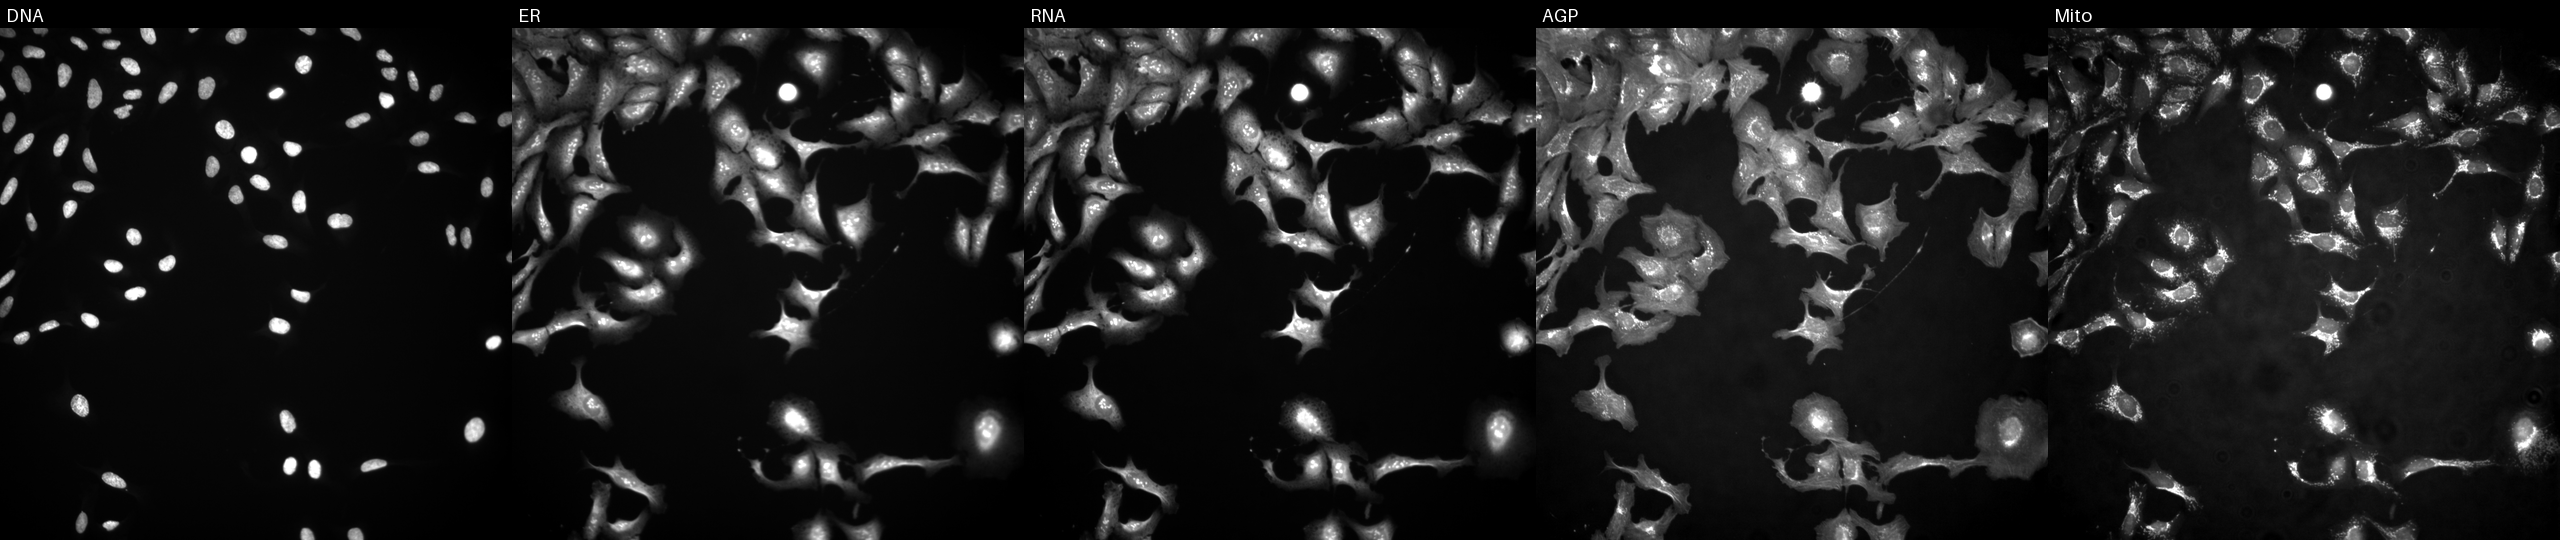
High-content fluorescence microscopy (Cell Painting). Cell line: U2OS. Perturbation: expressing eGFP (ORF positive control). Channels (left→right): DNA (nuclei); ER (endoplasmic reticulum); RNA (nucleoli and cytoplasmic RNA); AGP (actin cytoskeleton, Golgi, and plasma membrane); Mito (mitochondria). Source 4, plate BR00117035, well O17.